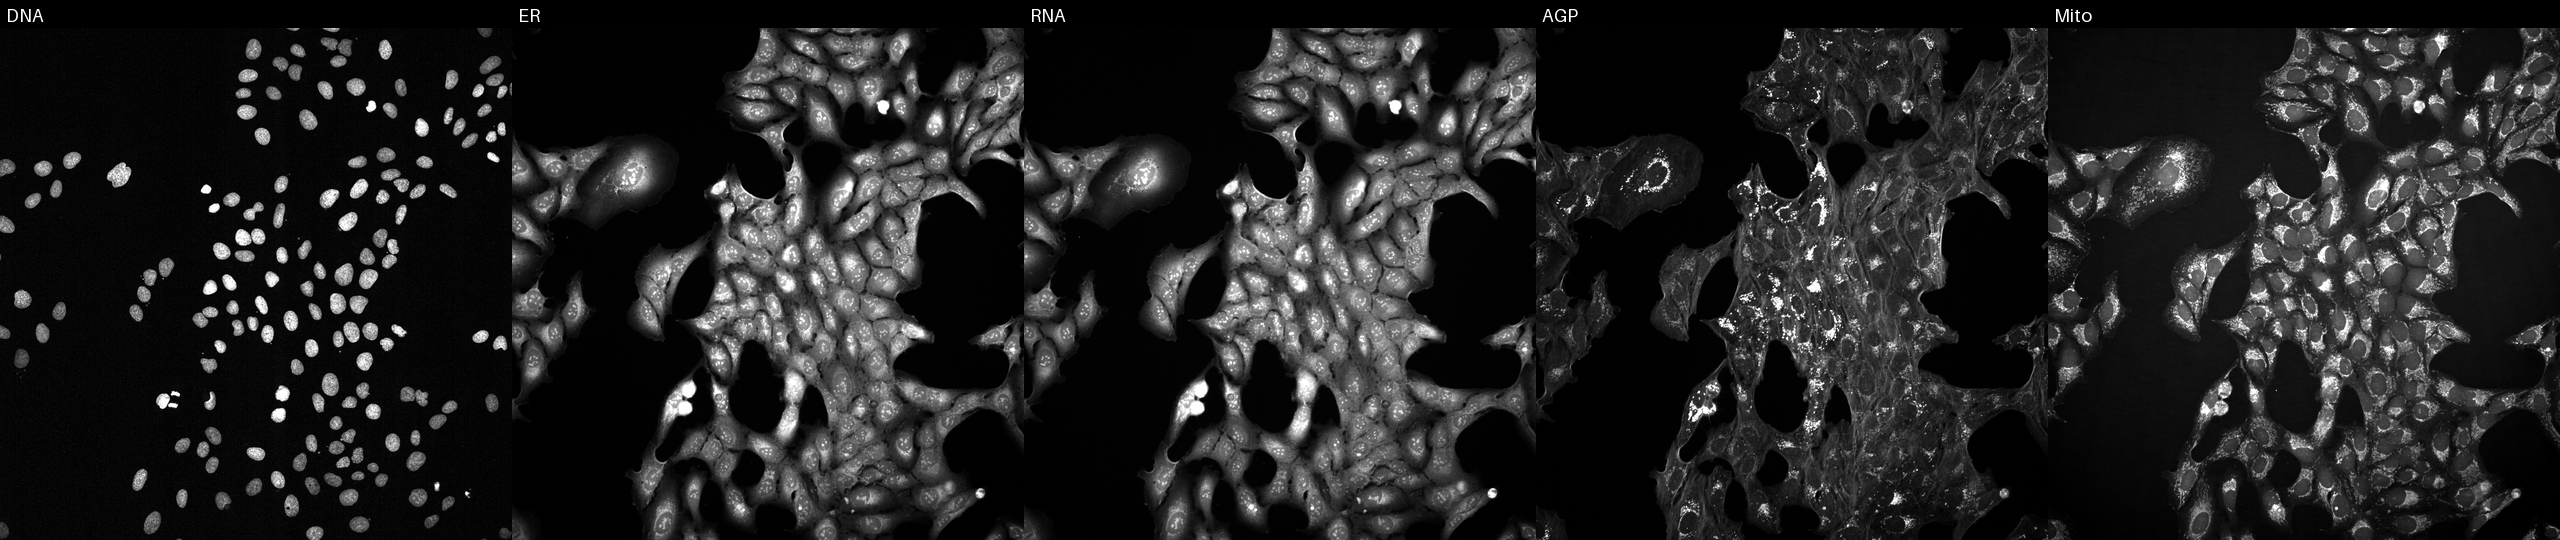
Five-channel Cell Painting image of U2OS cells exposed to a small-molecule compound (InChIKey ZYVXTMKTGDARKR-UHFFFAOYSA-N). Panels show, left to right, DNA (nuclei); ER (endoplasmic reticulum); RNA (nucleoli and cytoplasmic RNA); AGP (actin cytoskeleton, Golgi, and plasma membrane); Mito (mitochondria).